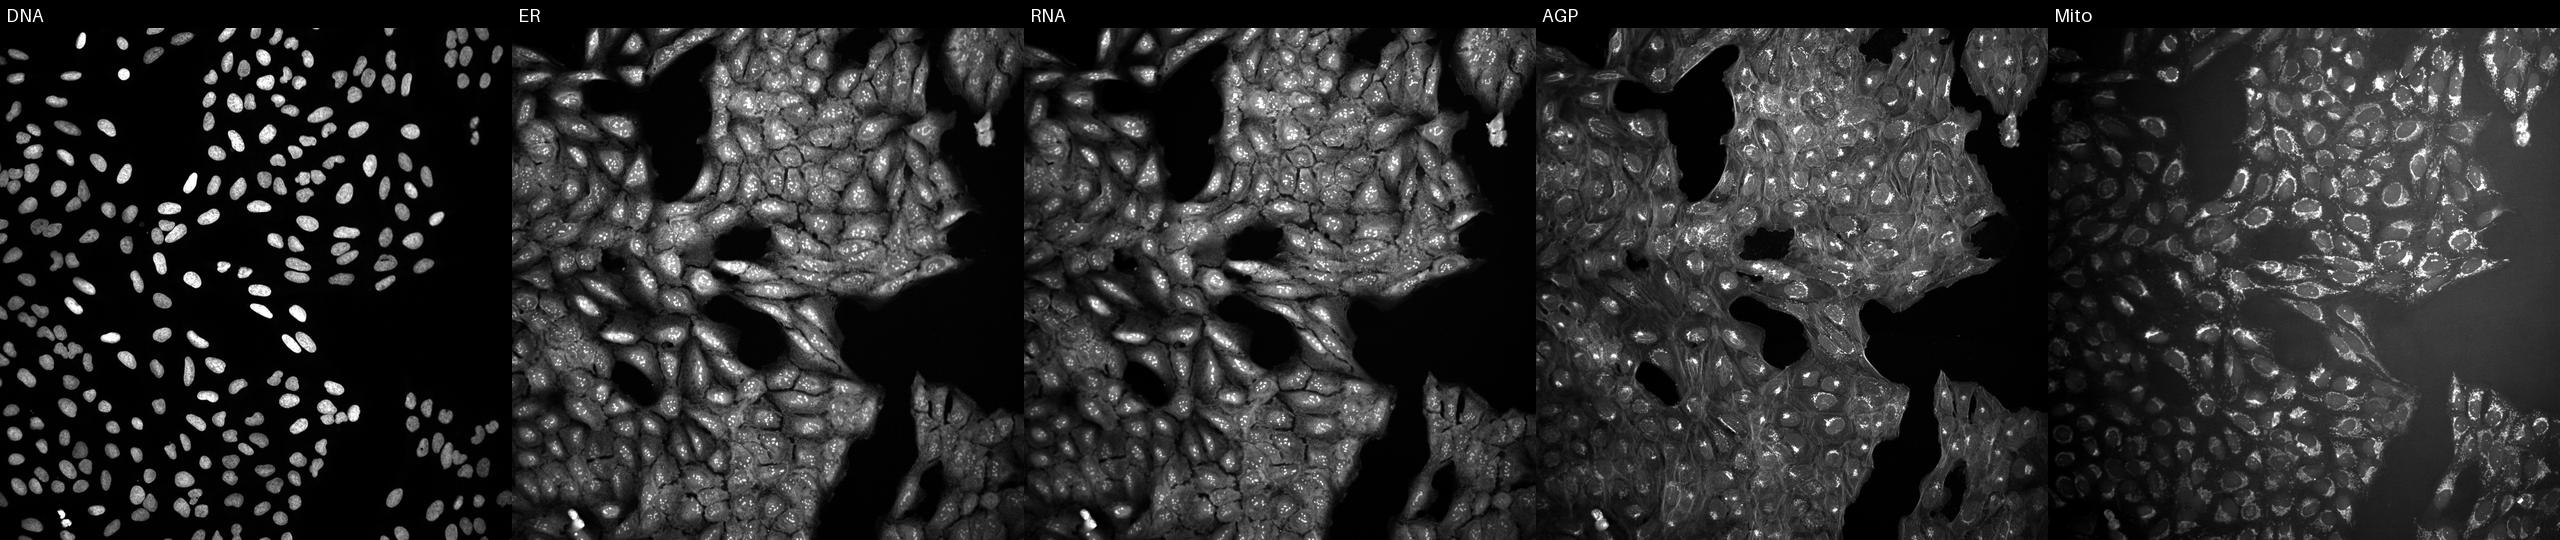
U2OS cells, Cell Painting assay, perturbed with a small-molecule compound (InChIKey GYCBPMBATAAVFB-UHFFFAOYSA-N) (JUMP id JCP2022_028480). Channels (left→right): Hoechst 33342, concanavalin A, SYTO 14, phalloidin and WGA, MitoTracker. Each panel is percentile-stretched 16-bit fluorescence. Source 10, plate Dest210531-152149, well G22.